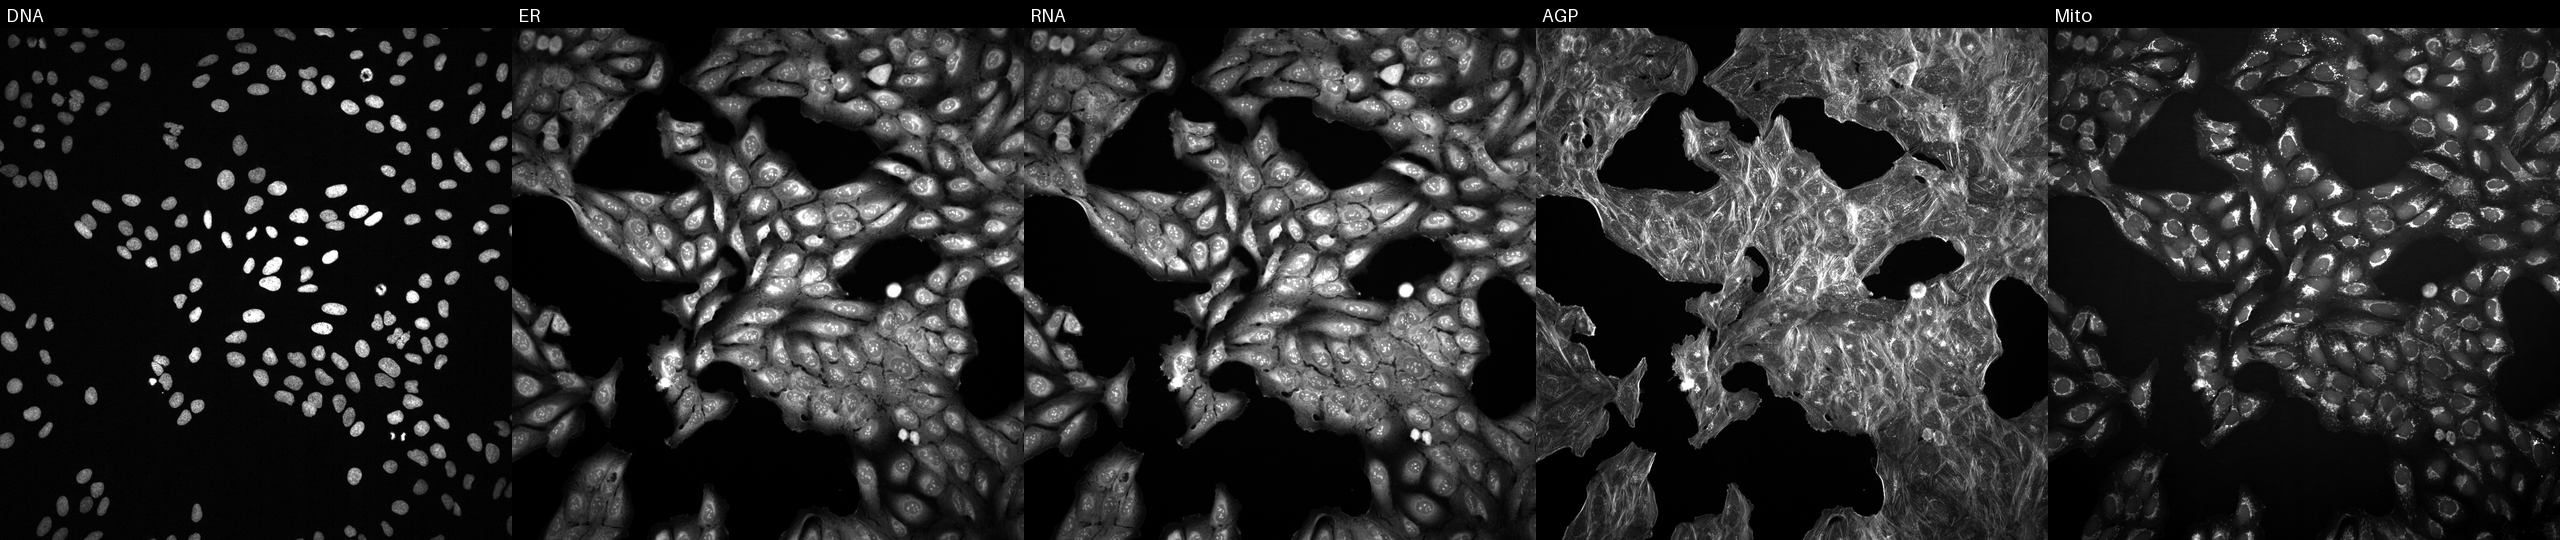
This image strip shows the five Cell Painting channels for a single field of U2OS cells treated with a small-molecule compound (JUMP id JCP2022_101929). Panels show, left to right, Hoechst 33342, concanavalin A, SYTO 14, phalloidin and WGA, MitoTracker. Source 2, plate 1053597936, well F15.